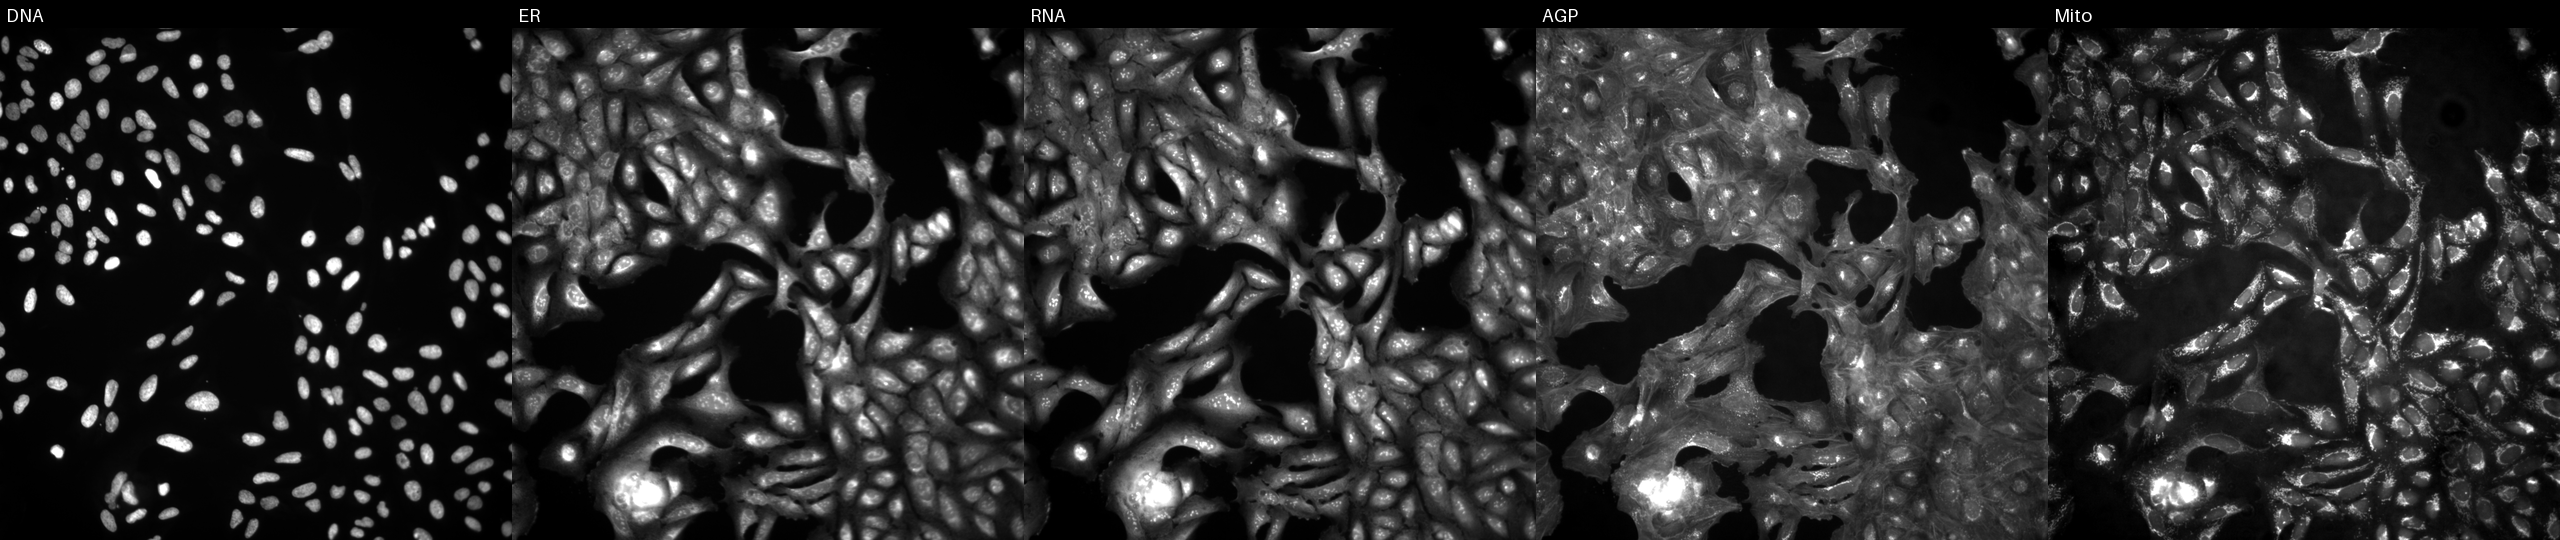
U2OS cells, Cell Painting assay, in an empty control well (no perturbation). From left to right: DNA (nuclei); ER (endoplasmic reticulum); RNA (nucleoli and cytoplasmic RNA); AGP (actin cytoskeleton, Golgi, and plasma membrane); Mito (mitochondria). Each panel is percentile-stretched 16-bit fluorescence.